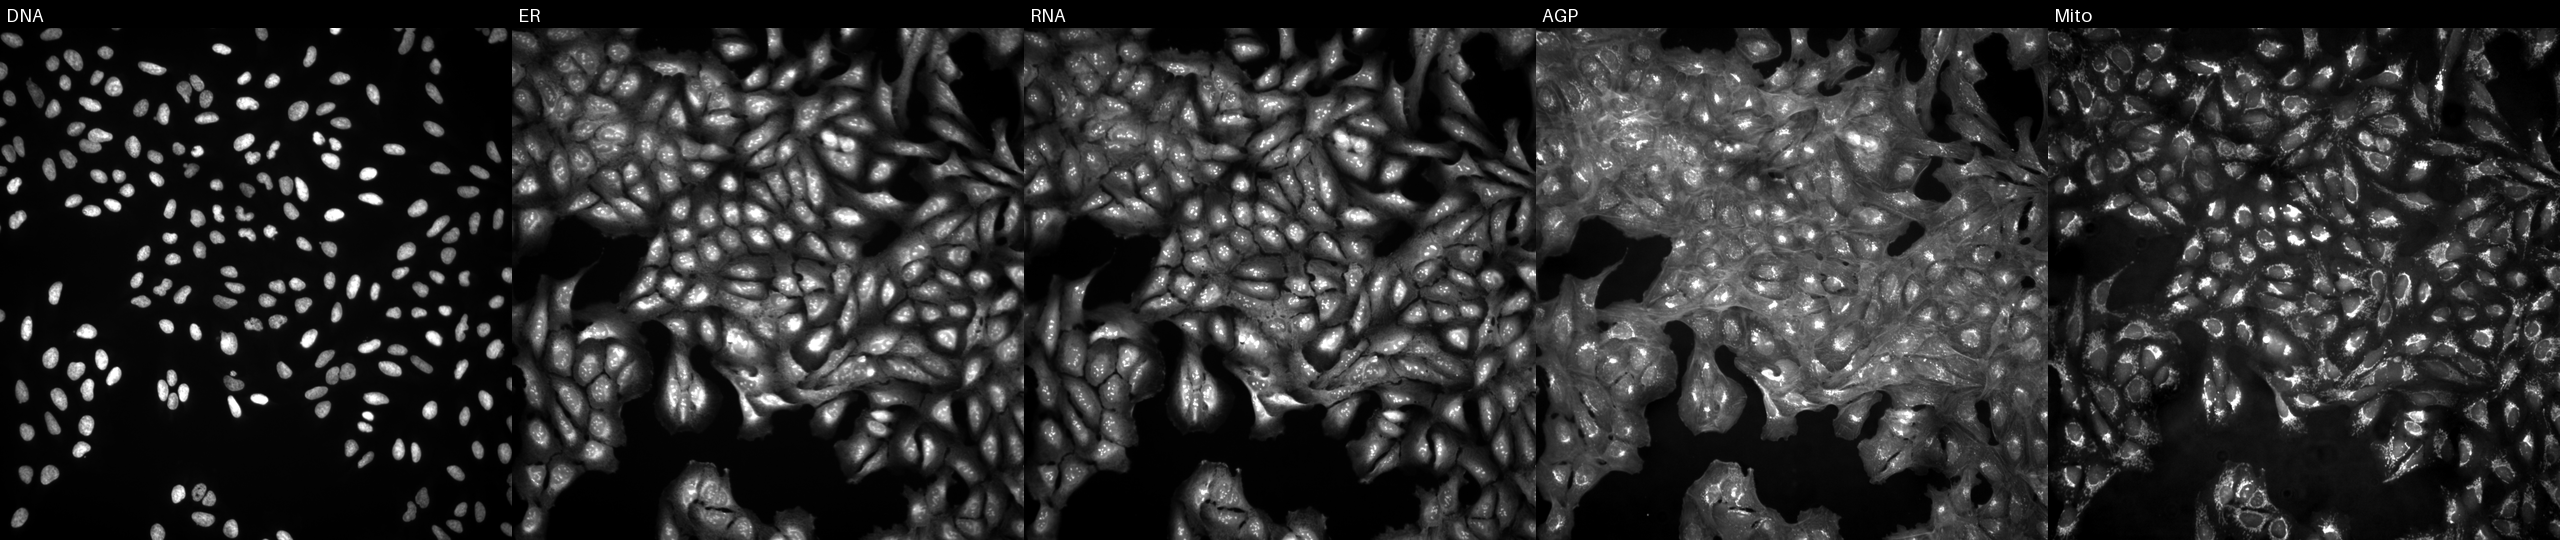
Five-channel Cell Painting image of U2OS cells untreated (empty-well control). From left to right: DNA, ER, RNA, AGP, and Mito. Source 4, plate BR00123946, well H16.